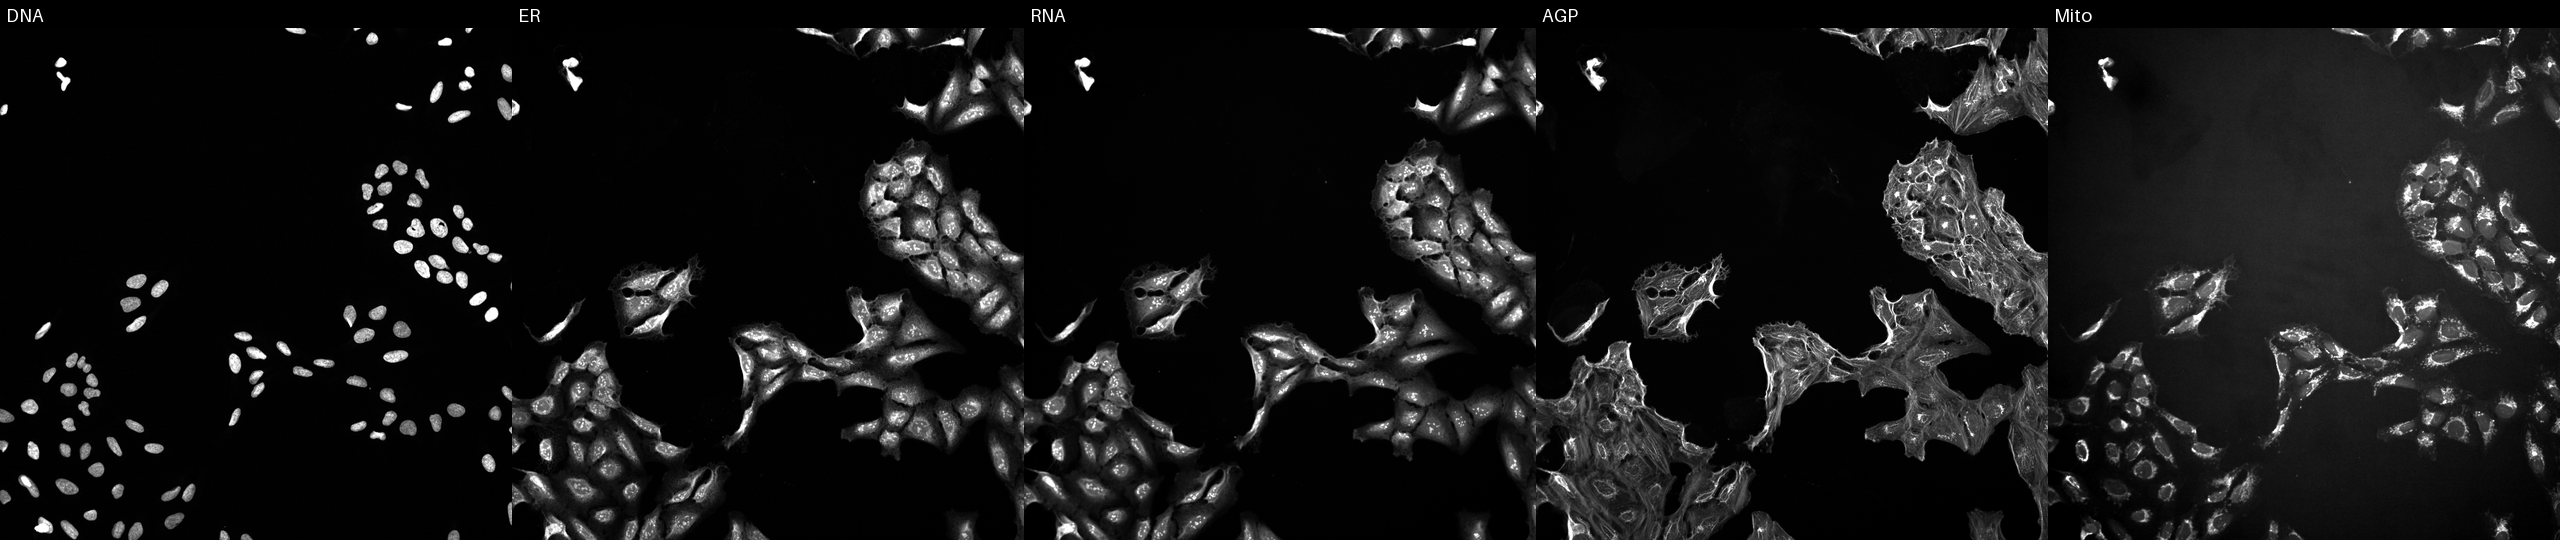
U2OS cells, Cell Painting assay, treated with a small-molecule compound. Panels show, left to right, DNA (nuclei); ER (endoplasmic reticulum); RNA (nucleoli and cytoplasmic RNA); AGP (actin cytoskeleton, Golgi, and plasma membrane); Mito (mitochondria). Each panel is percentile-stretched 16-bit fluorescence.